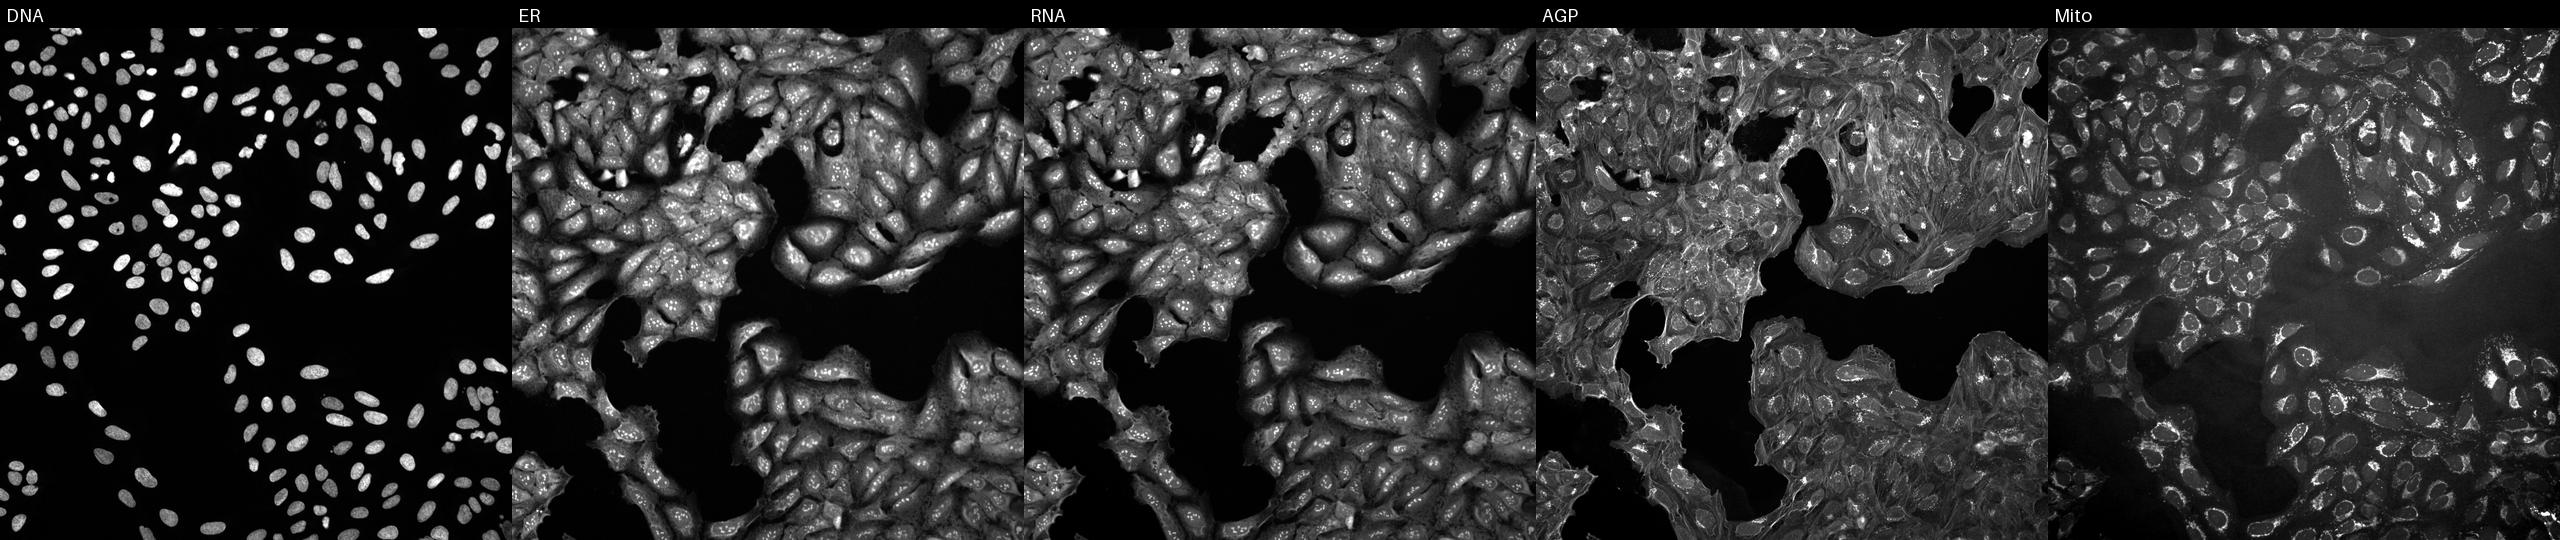
JUMP Cell Painting — COMPOUND plate. U2OS cells exposed to a small-molecule compound (InChIKey RHKFRTOCDHMGLJ-UHFFFAOYSA-N) (JUMP id JCP2022_078410). From left to right: DNA (nuclei); ER (endoplasmic reticulum); RNA (nucleoli and cytoplasmic RNA); AGP (actin cytoskeleton, Golgi, and plasma membrane); Mito (mitochondria).